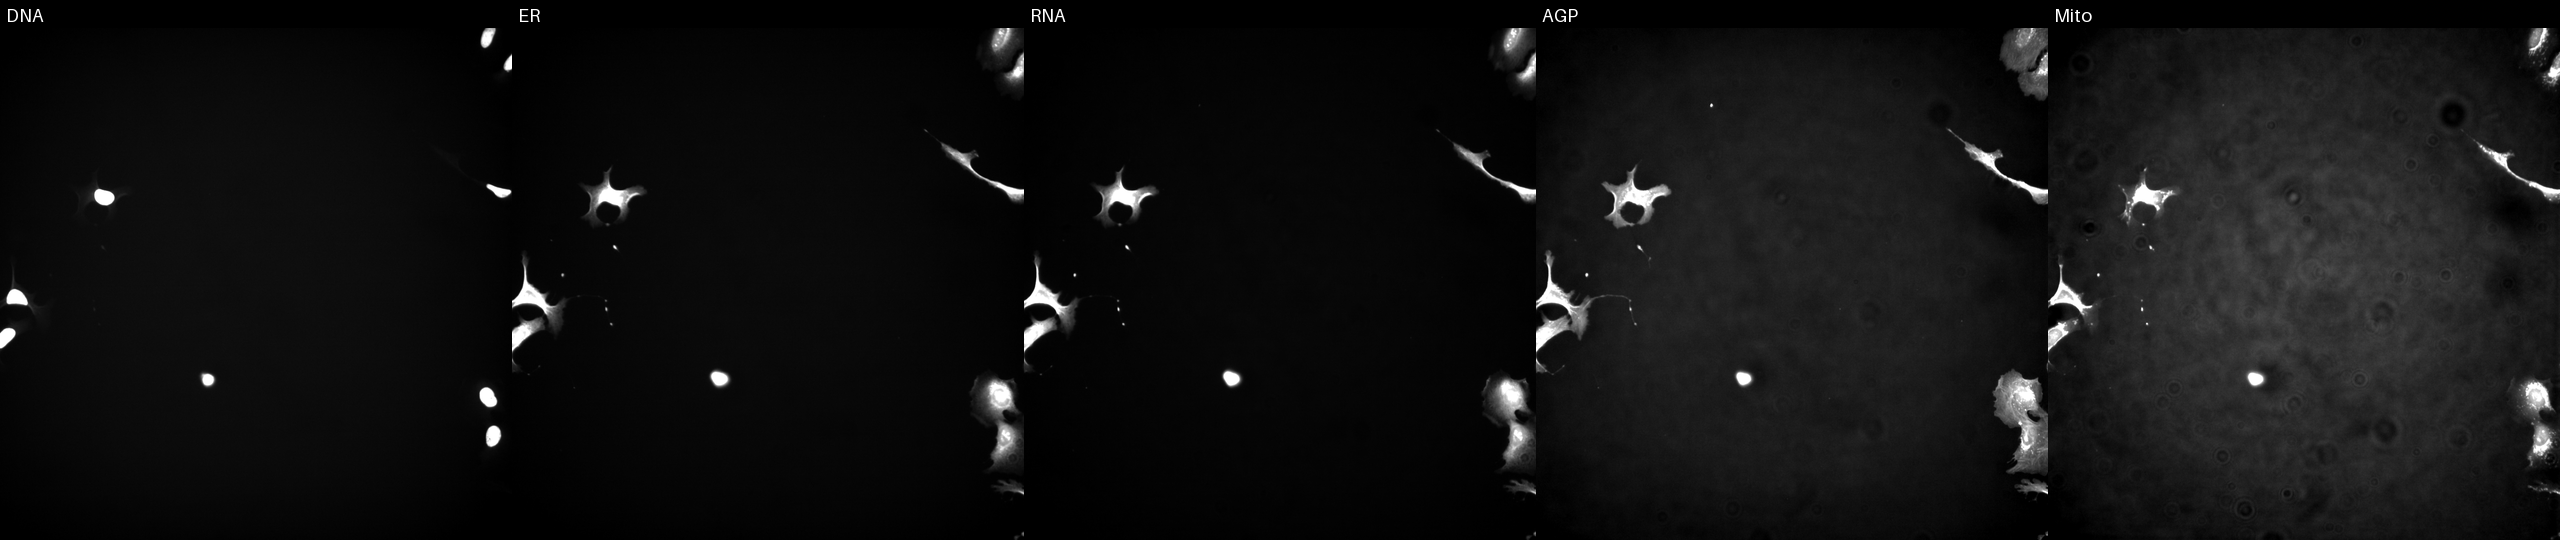
High-content fluorescence microscopy (Cell Painting). Cell line: U2OS. Perturbation: expressing BFP (ORF negative control) (JUMP id JCP2022_915128). Panels show, left to right, DNA, ER, RNA, AGP, and Mito.